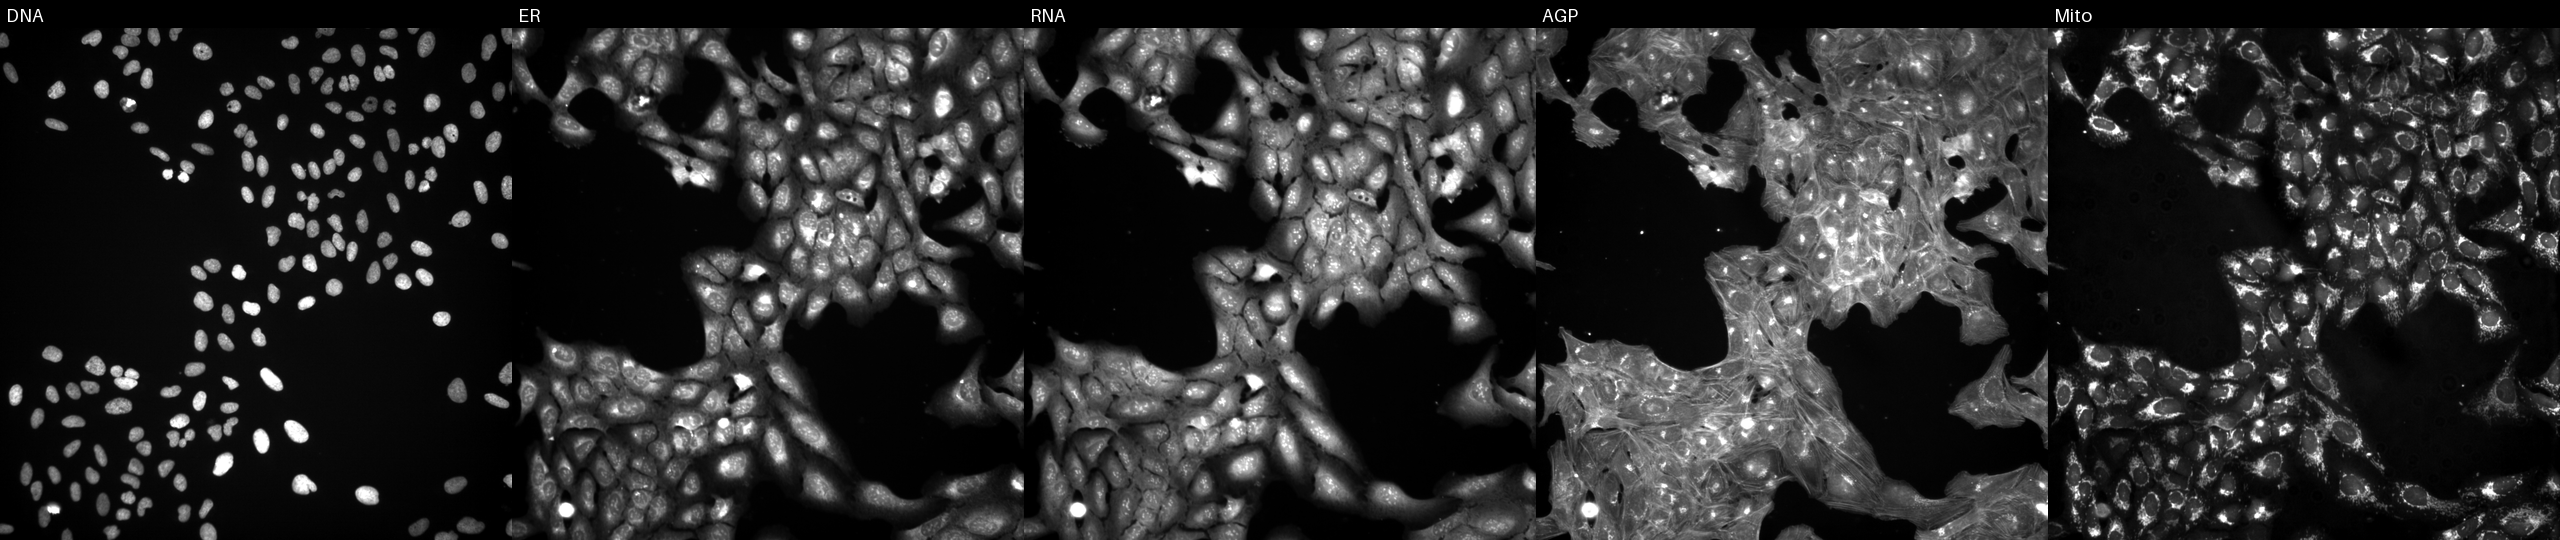
JUMP Cell Painting — TARGET2 plate. U2OS cells exposed to a small-molecule compound. From left to right: Hoechst 33342, concanavalin A, SYTO 14, phalloidin and WGA, MitoTracker. Source 3, plate JCPQC053, well C20.